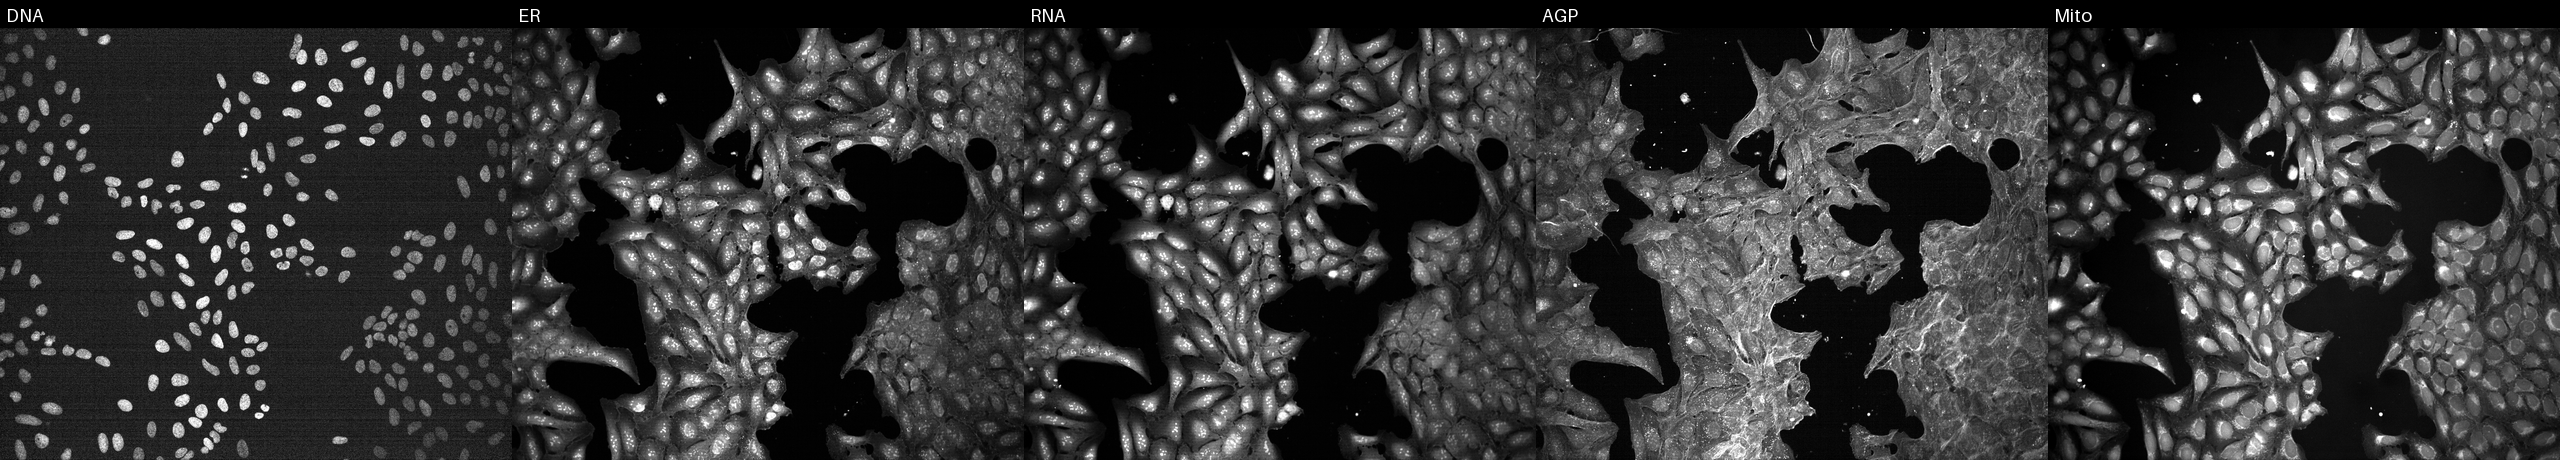
High-content fluorescence microscopy (Cell Painting). Cell line: U2OS. Perturbation: exposed to DMSO alone as a negative control. From left to right: DNA (nuclei); ER (endoplasmic reticulum); RNA (nucleoli and cytoplasmic RNA); AGP (actin cytoskeleton, Golgi, and plasma membrane); Mito (mitochondria). Source 7, plate CP1-SC1-25, well K24.